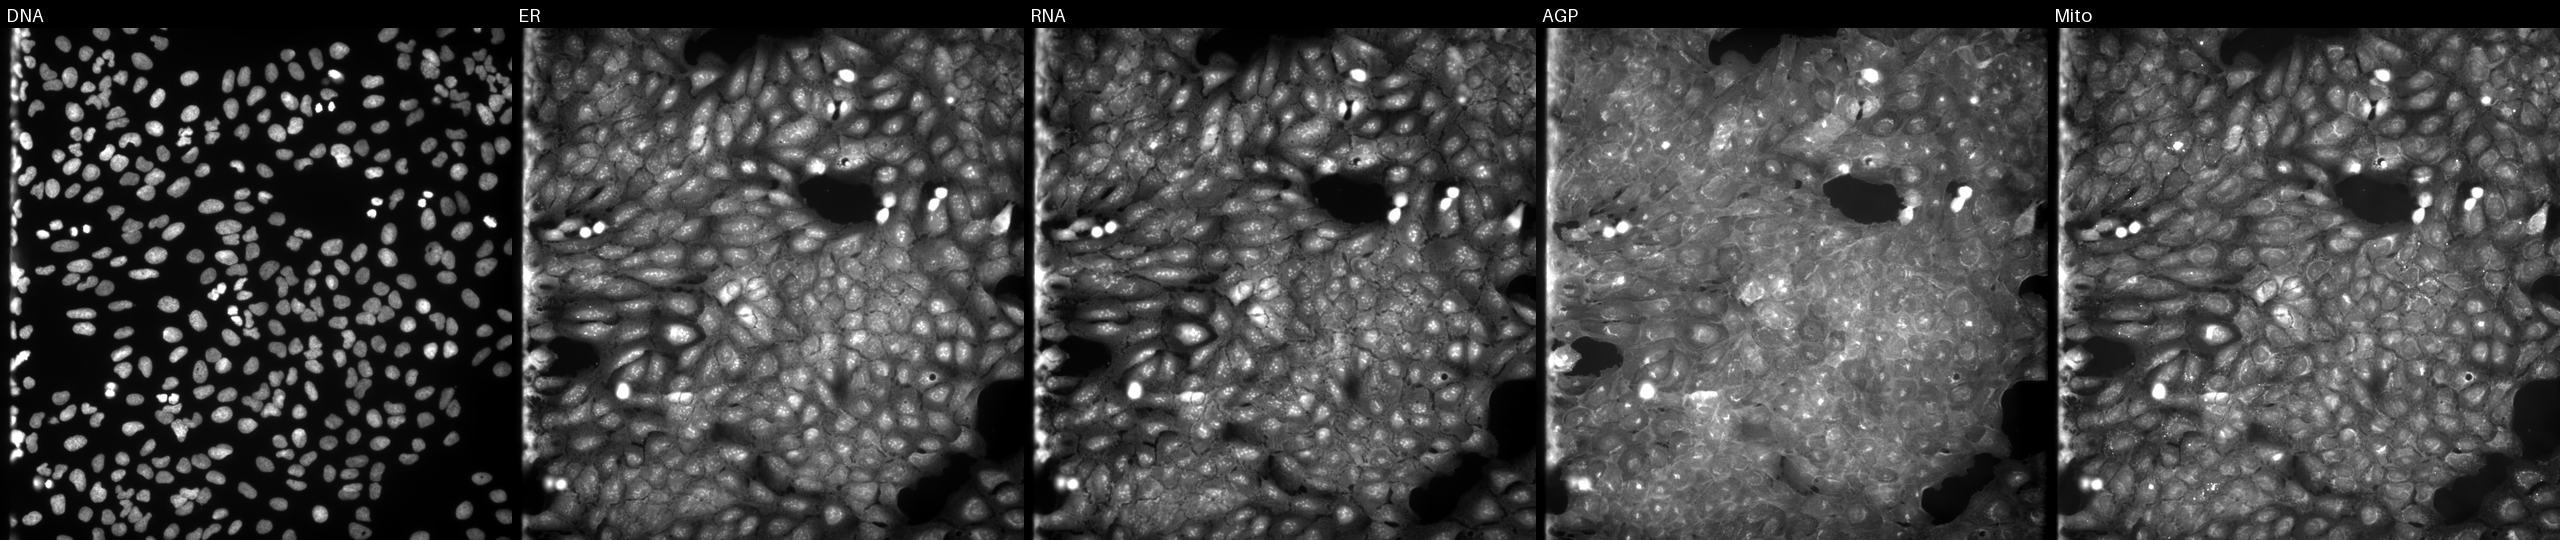
High-content fluorescence microscopy (Cell Painting). Cell line: U2OS. Perturbation: treated with a small-molecule compound (InChIKey YAQOJQMJIBNWFM-UHFFFAOYSA-N). The five panels, left to right, show Hoechst 33342, concanavalin A, SYTO 14, phalloidin and WGA, MitoTracker. Source 9, plate GR00003381, well D14.